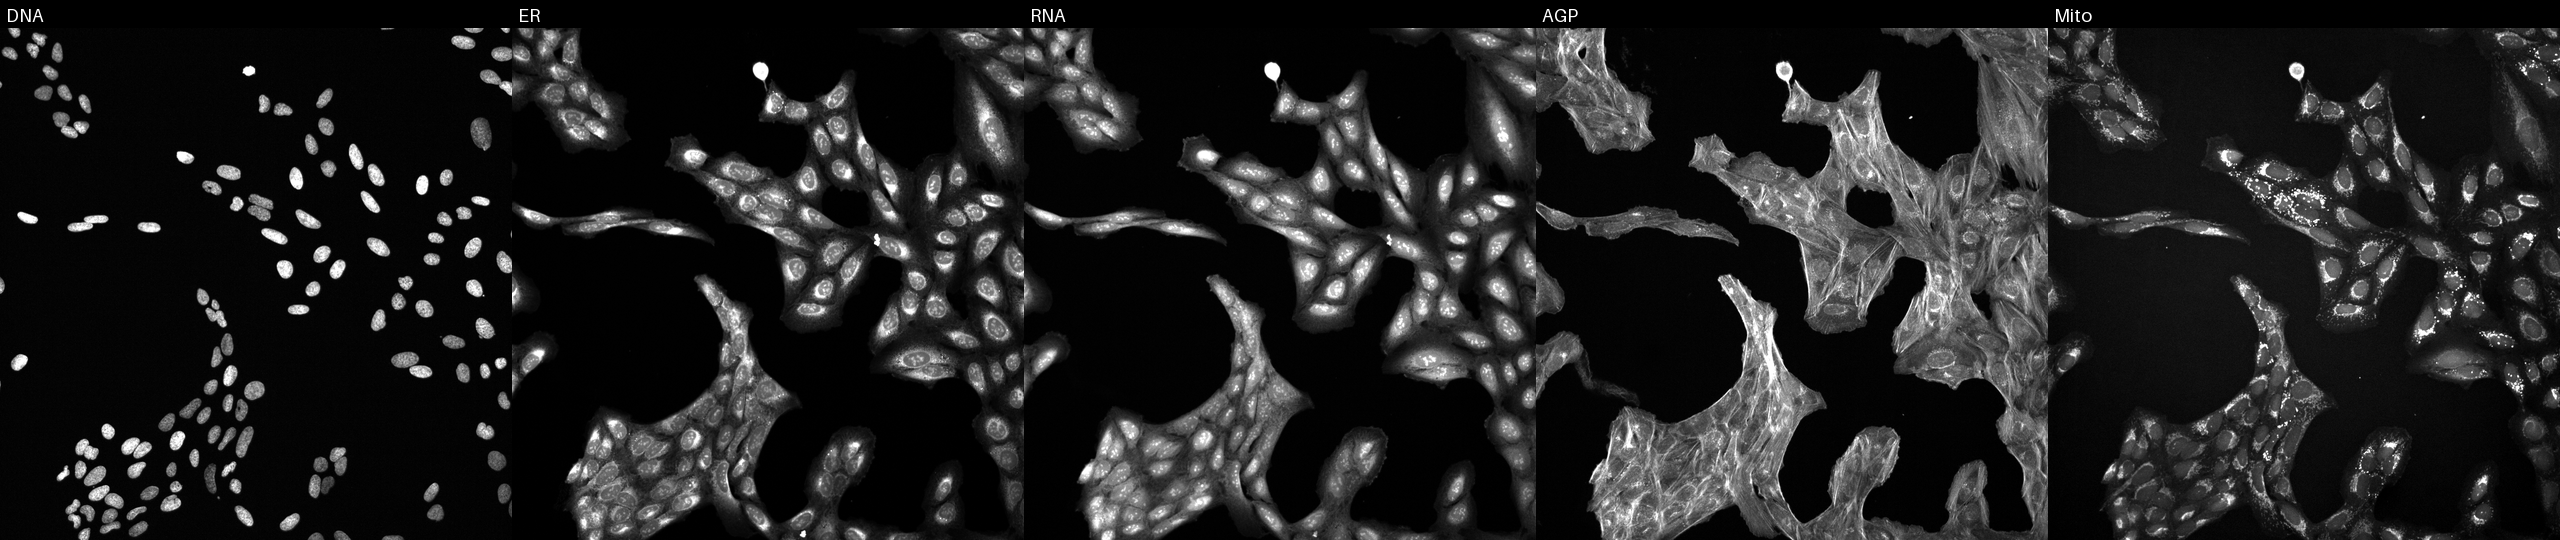
JUMP Cell Painting — COMPOUND plate. U2OS cells treated with a small-molecule compound. Panels show, left to right, Hoechst 33342, concanavalin A, SYTO 14, phalloidin and WGA, MitoTracker. Source 6, plate 110000293082, well A17.